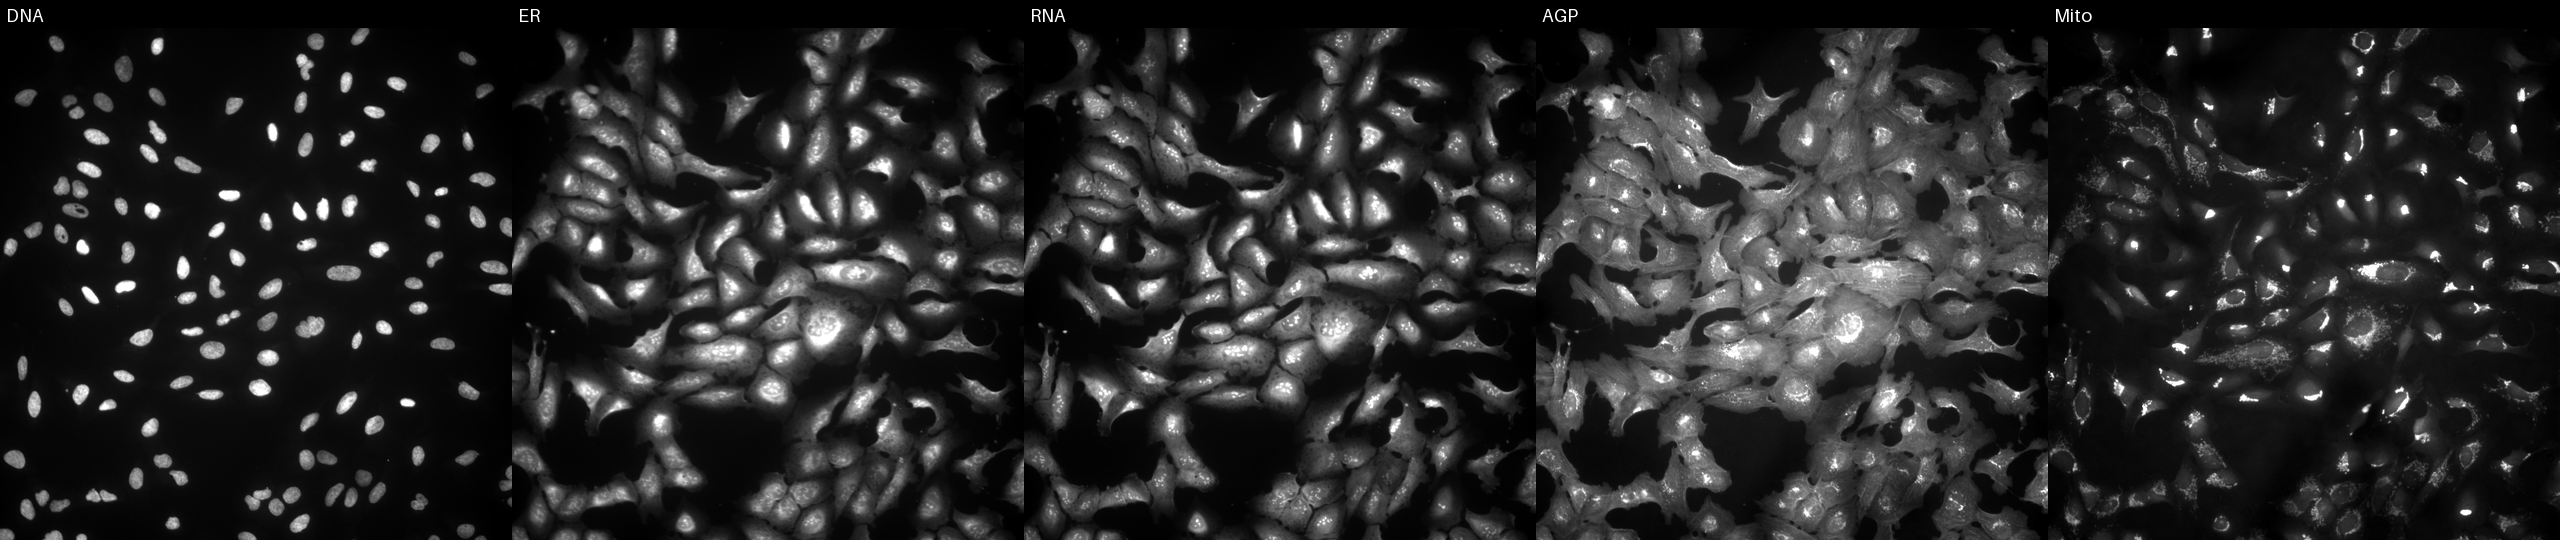
JUMP Cell Painting — ORF plate. U2OS cells with MFN1 overexpressed (ORF). Panels show, left to right, Hoechst 33342, concanavalin A, SYTO 14, phalloidin and WGA, MitoTracker. Source 4, plate BR00123506, well C02.